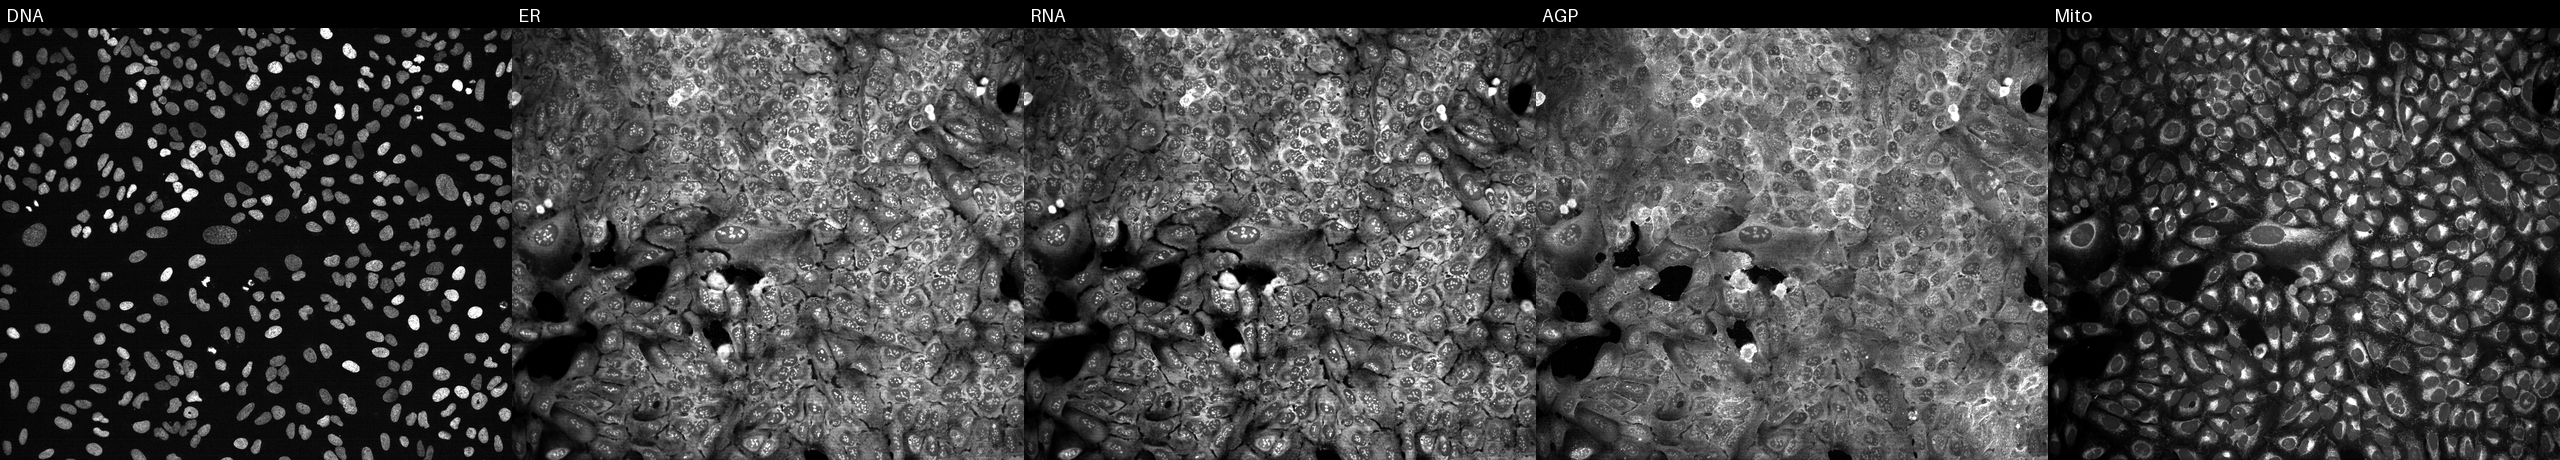
Five-channel Cell Painting image of U2OS cells with RAB22A knocked out by CRISPR. From left to right: DNA, ER, RNA, AGP, and Mito. Source 13, plate CP-CC9-R3-02, well I14.